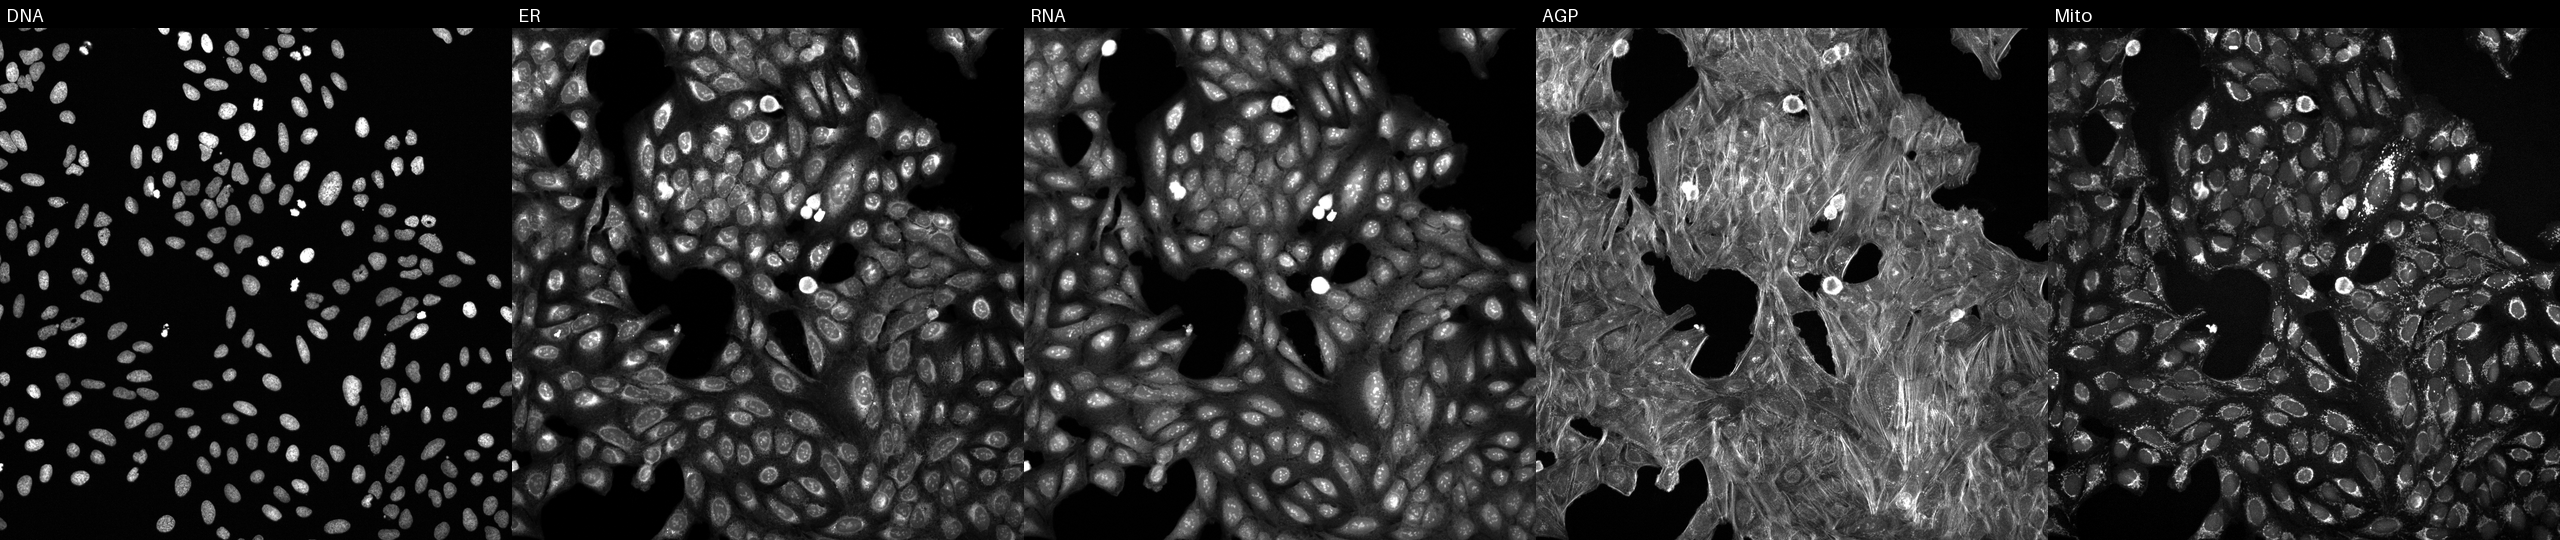
Channels (left→right): DNA, ER, RNA, AGP, and Mito. U2OS osteosarcoma cells treated with dexamethasone (positive-control compound). Cell Painting assay, JUMP-CP dataset.